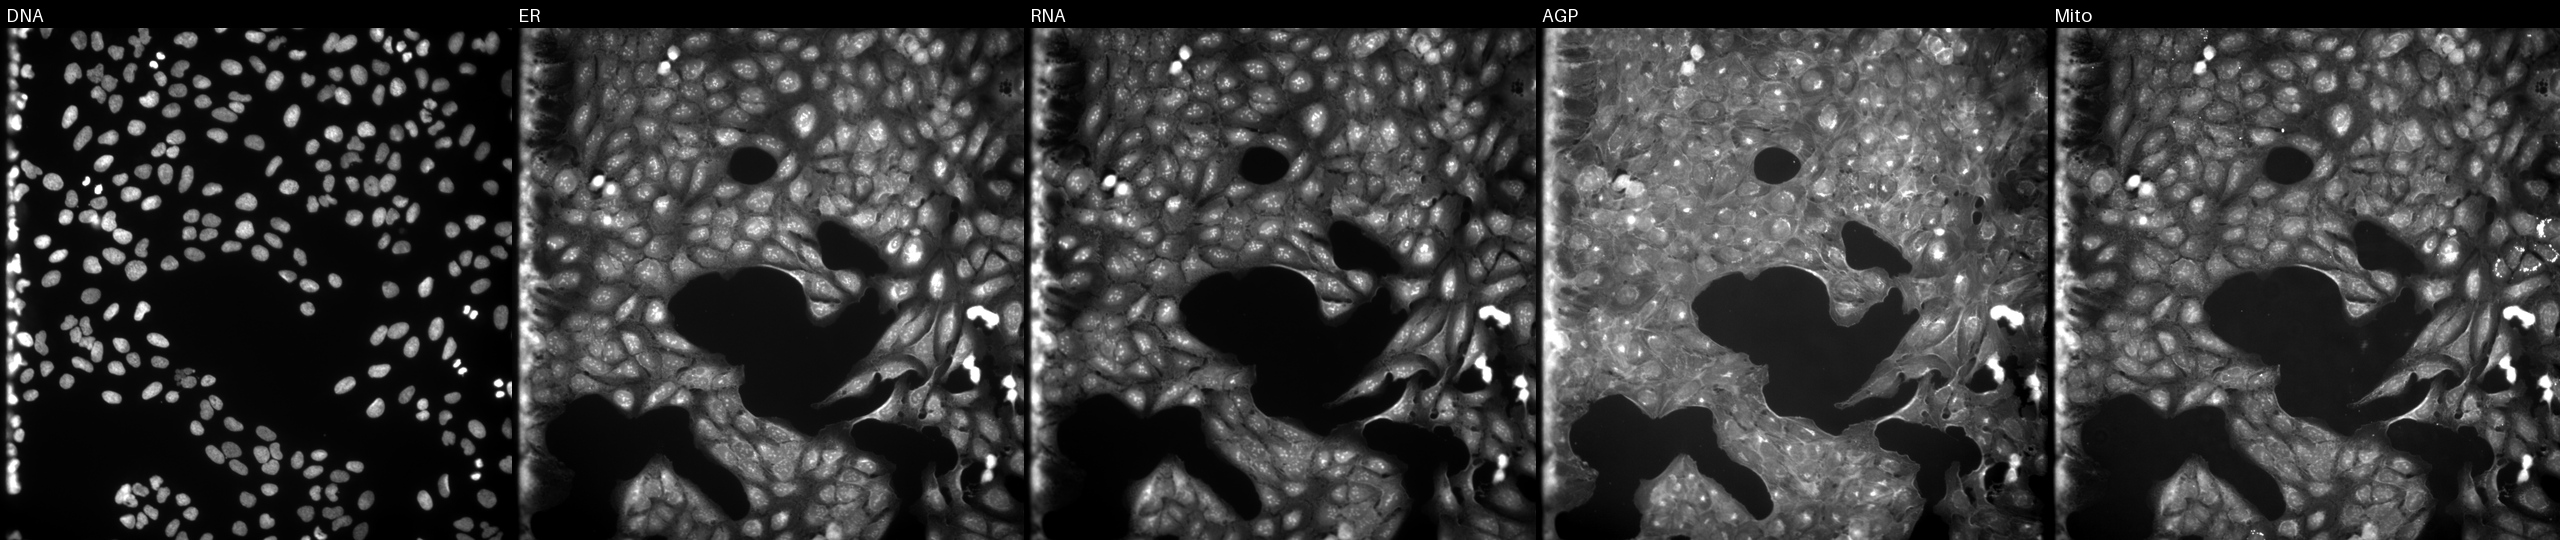
This image strip shows the five Cell Painting channels for a single field of U2OS cells perturbed with a small-molecule compound. The five panels, left to right, show DNA (nuclei); ER (endoplasmic reticulum); RNA (nucleoli and cytoplasmic RNA); AGP (actin cytoskeleton, Golgi, and plasma membrane); Mito (mitochondria).